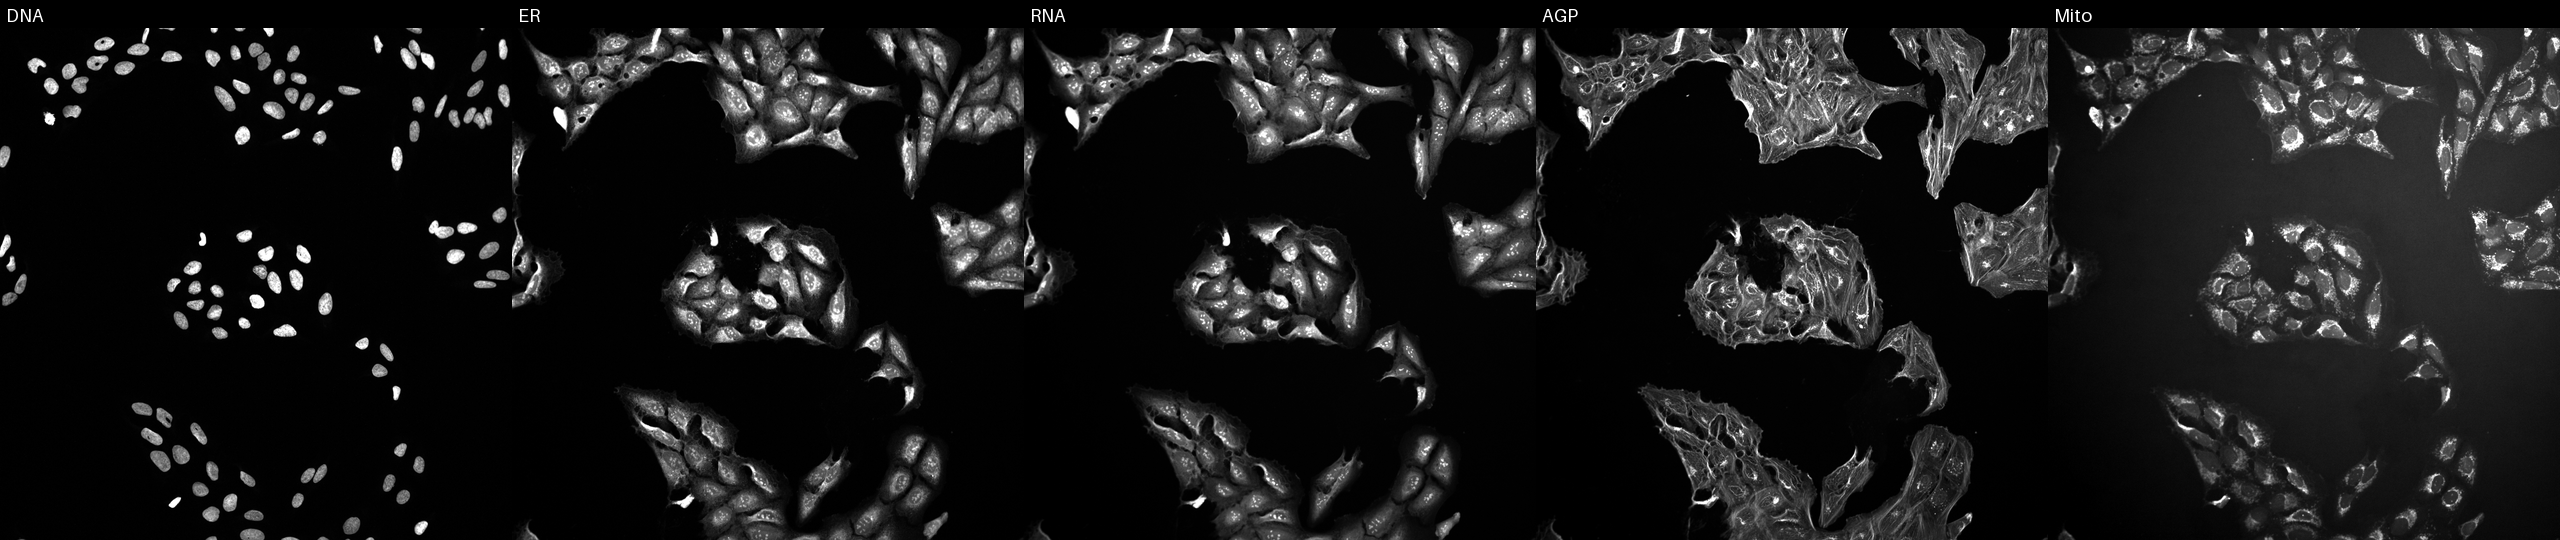
High-content fluorescence microscopy (Cell Painting). Cell line: U2OS. Perturbation: exposed to a small-molecule compound (InChIKey VHHVPDKNKPNKHY-UHFFFAOYSA-N). Channels (left→right): DNA, ER, RNA, AGP, and Mito. Source 10, plate Dest210726-160150, well G24.